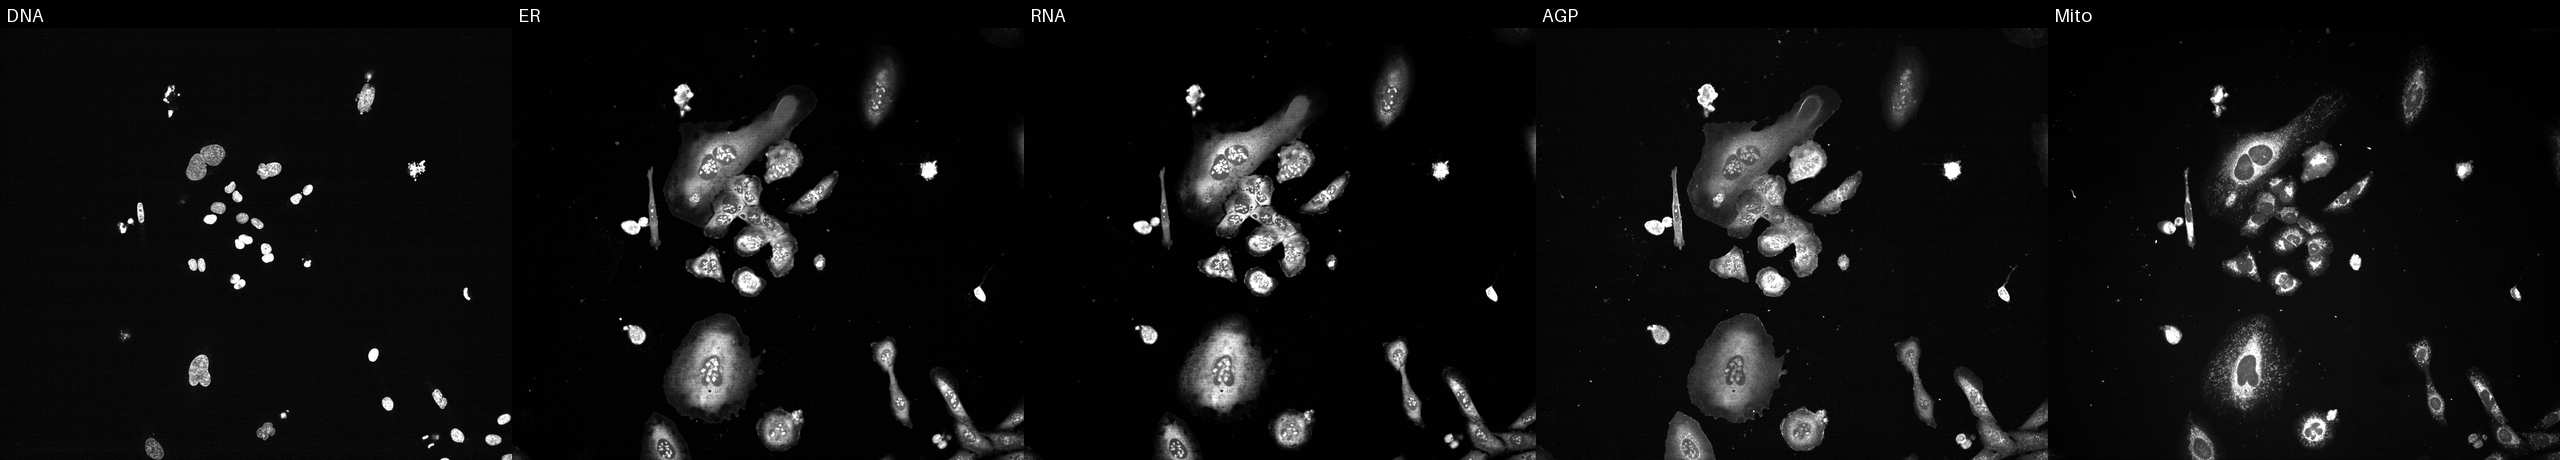
U2OS cells, Cell Painting assay, with PLK1 knocked out by CRISPR (positive control). The five panels, left to right, show DNA, ER, RNA, AGP, and Mito. Each panel is percentile-stretched 16-bit fluorescence. Source 13, plate CP-CC9-R4-03, well O02.